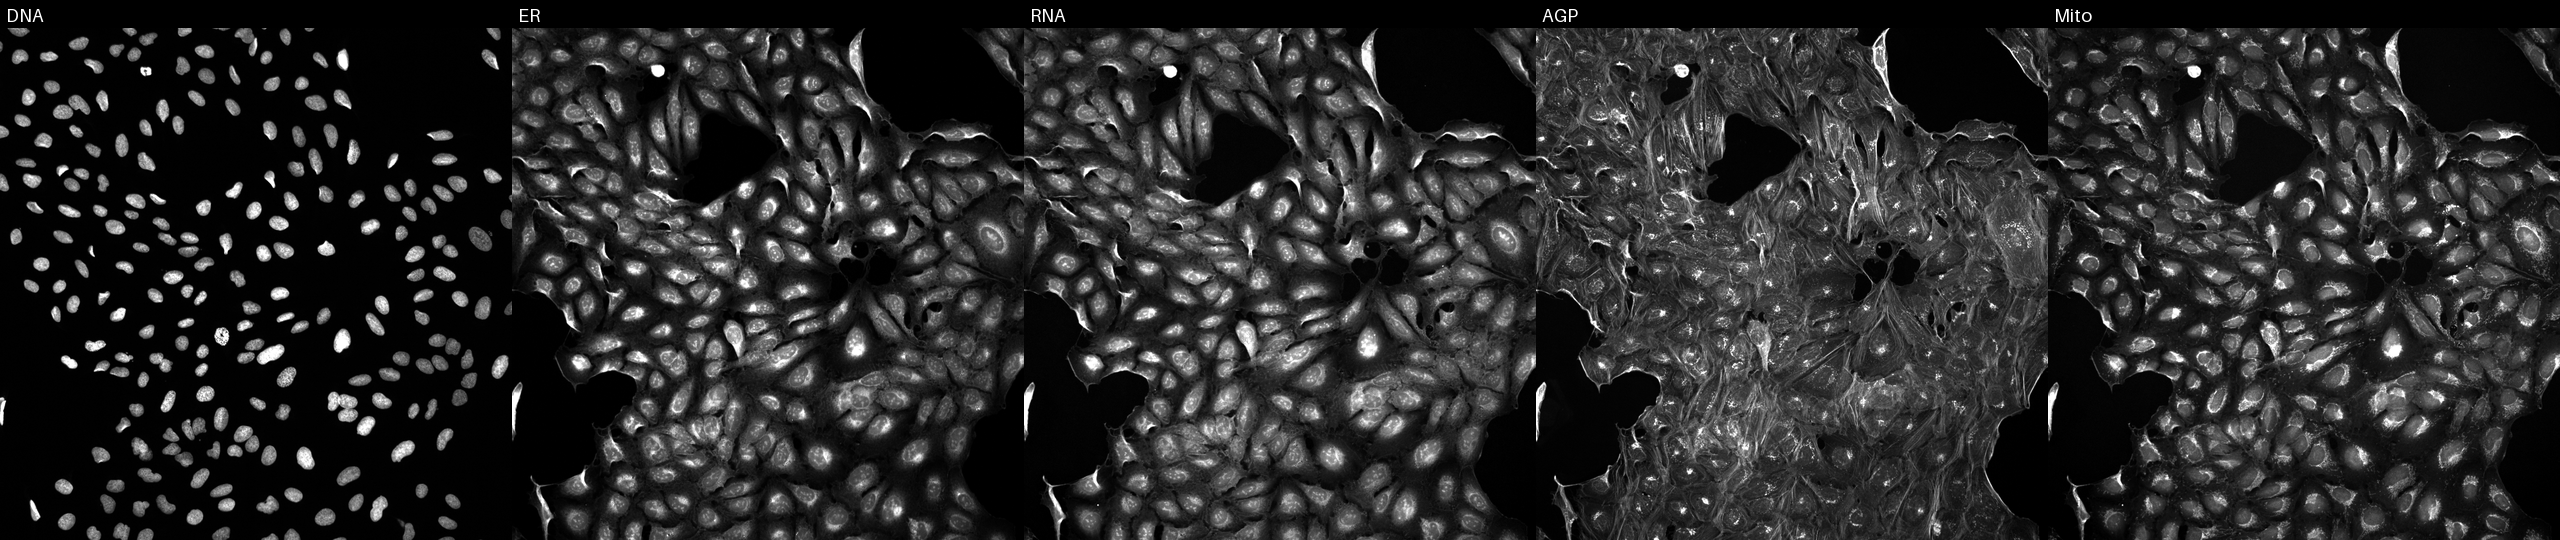
High-content fluorescence microscopy (Cell Painting). Cell line: U2OS. Perturbation: perturbed with a small-molecule compound (InChIKey NMUSYJAQQFHJEW-UHFFFAOYSA-N). The five panels, left to right, show Hoechst 33342, concanavalin A, SYTO 14, phalloidin and WGA, MitoTracker.